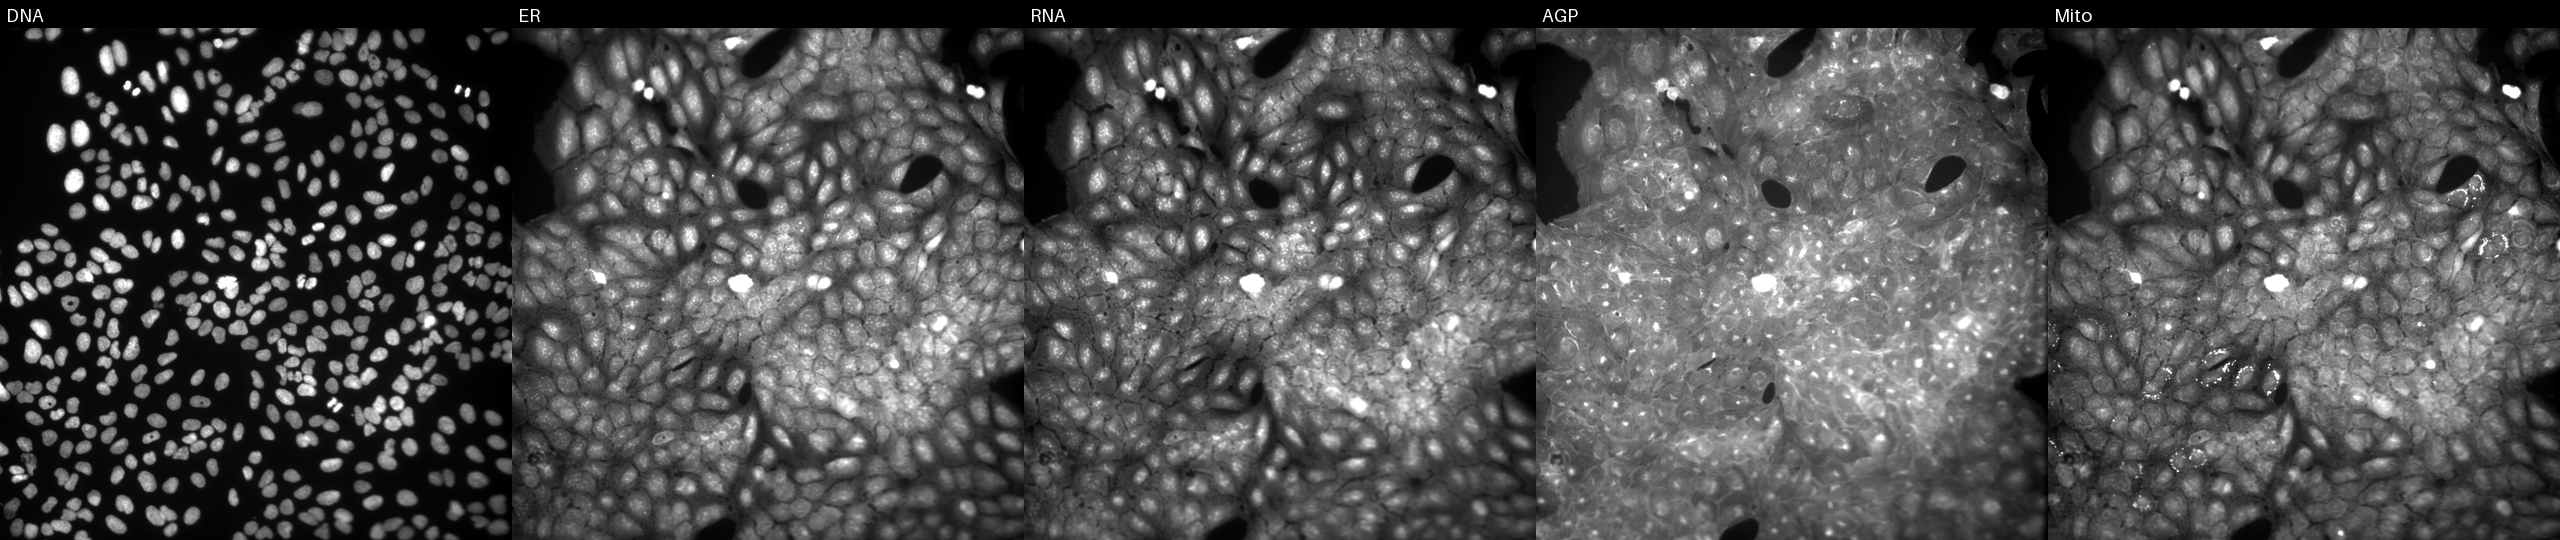
The five panels, left to right, show Hoechst 33342, concanavalin A, SYTO 14, phalloidin and WGA, MitoTracker. U2OS osteosarcoma cells treated with a small-molecule compound (InChIKey KNFAFDWZNXLQKN-UHFFFAOYSA-N). Cell Painting assay, JUMP-CP dataset.